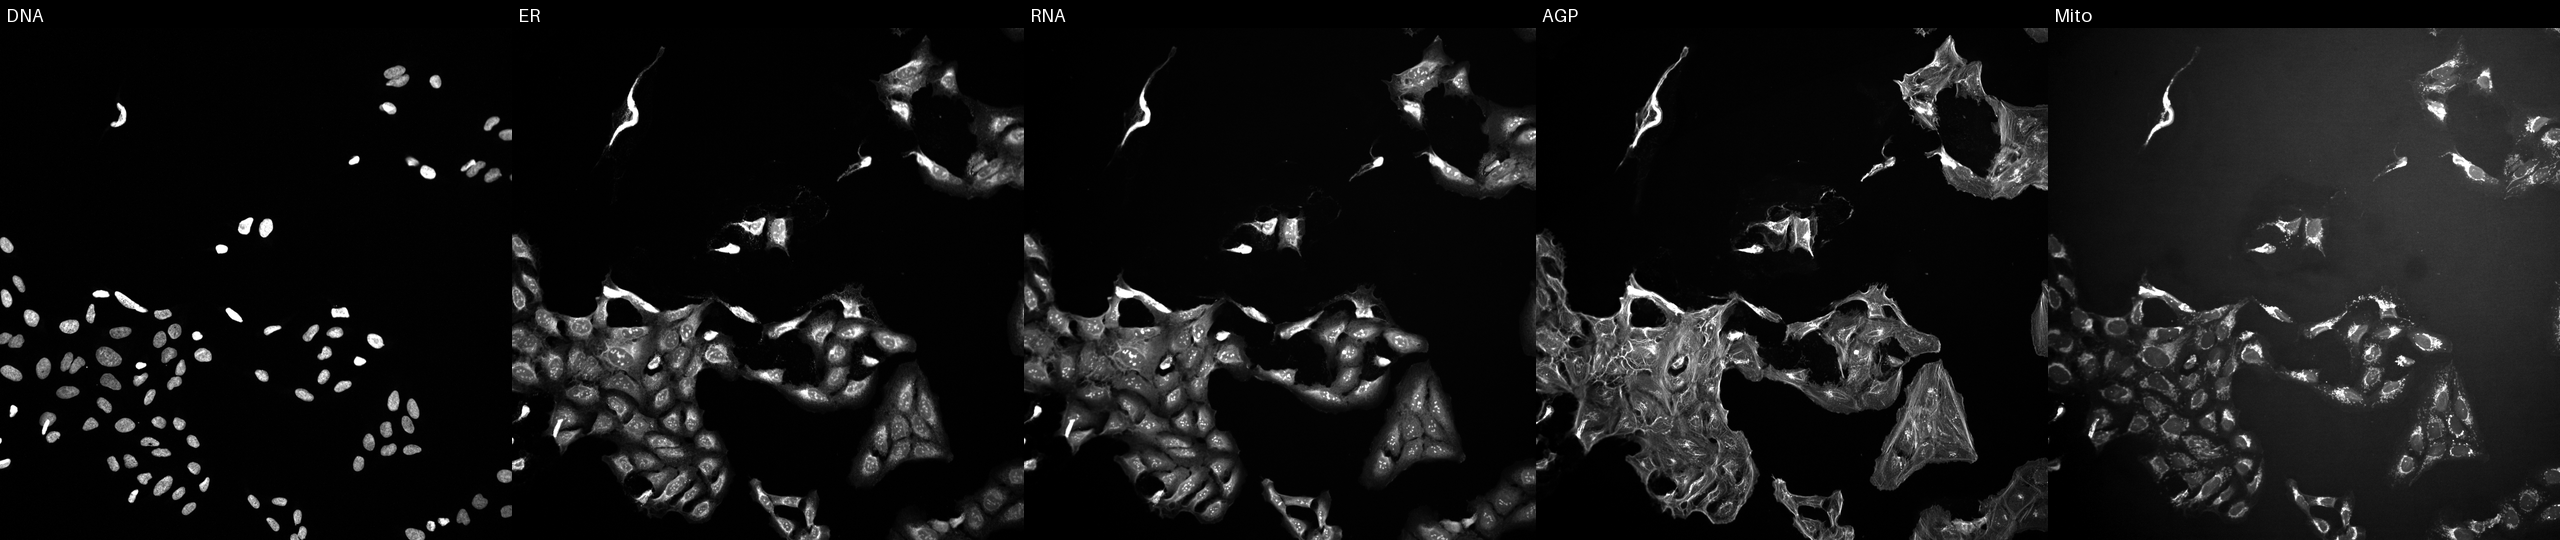
U2OS cells, Cell Painting assay, exposed to a small-molecule compound (InChIKey IBAQFPQHRJAVAV-UHFFFAOYSA-N). Channels (left→right): DNA, ER, RNA, AGP, and Mito. Each panel is percentile-stretched 16-bit fluorescence. Source 10, plate Dest210727-153003, well F17.